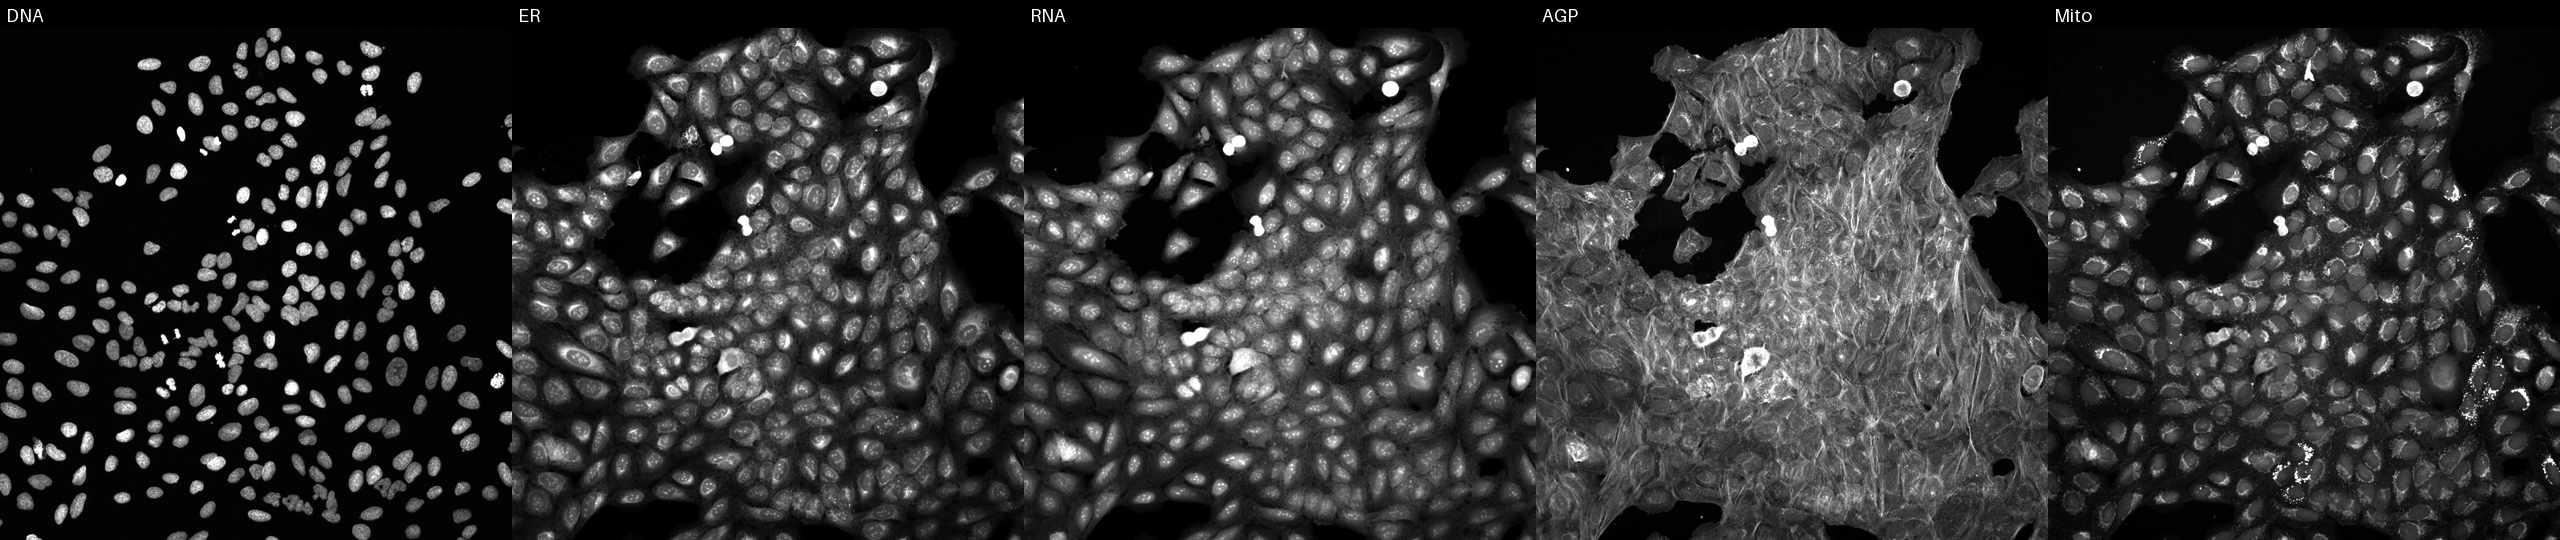
JUMP Cell Painting — TARGET2 plate. U2OS cells treated with a small-molecule compound. From left to right: Hoechst 33342, concanavalin A, SYTO 14, phalloidin and WGA, MitoTracker.